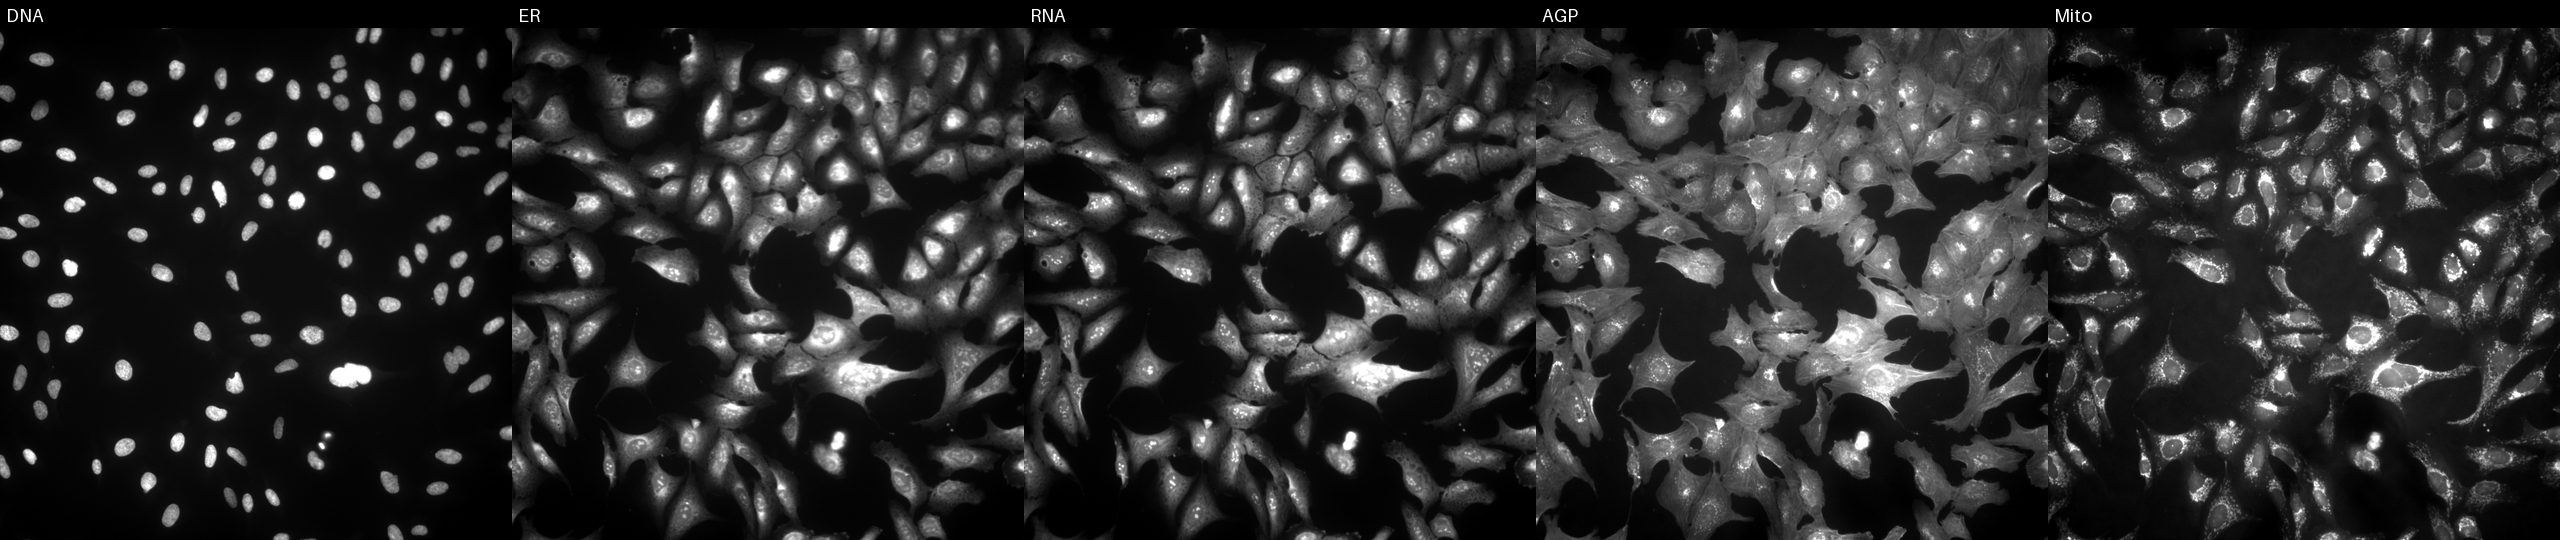
This image strip shows the five Cell Painting channels for a single field of U2OS cells overexpressing SLC16A7 via ORF transduction. The five panels, left to right, show Hoechst 33342, concanavalin A, SYTO 14, phalloidin and WGA, MitoTracker.